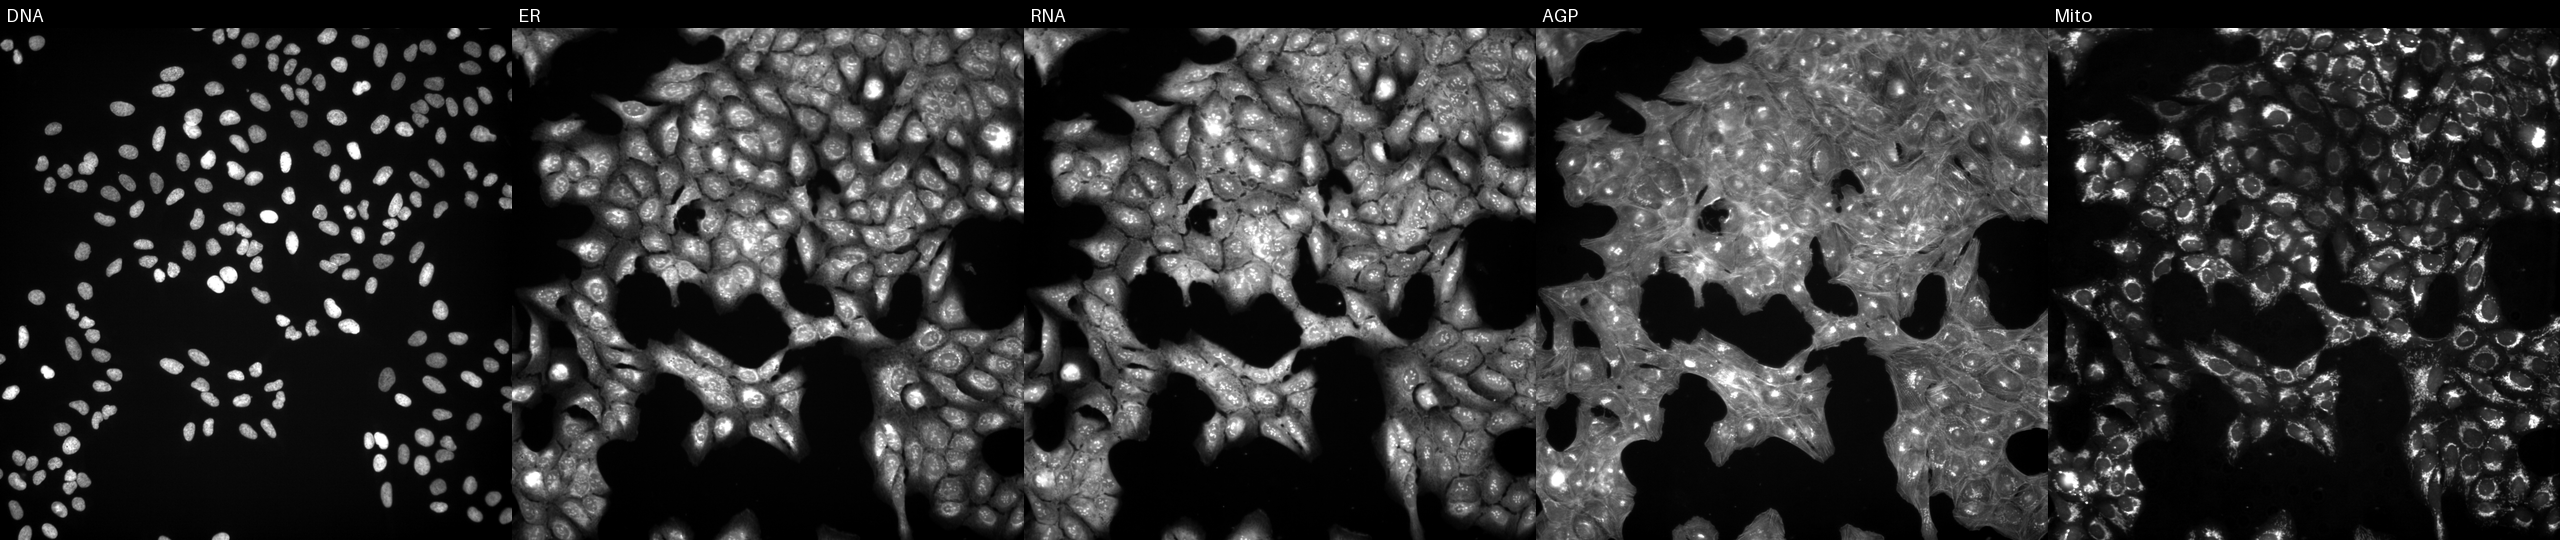
U2OS cells, Cell Painting assay, treated with a small-molecule compound (InChIKey FAJLDNXFHXGZCJ-UHFFFAOYSA-N). Channels (left→right): DNA, ER, RNA, AGP, and Mito. Each panel is percentile-stretched 16-bit fluorescence. Source 3, plate BR5867b3, well E10.